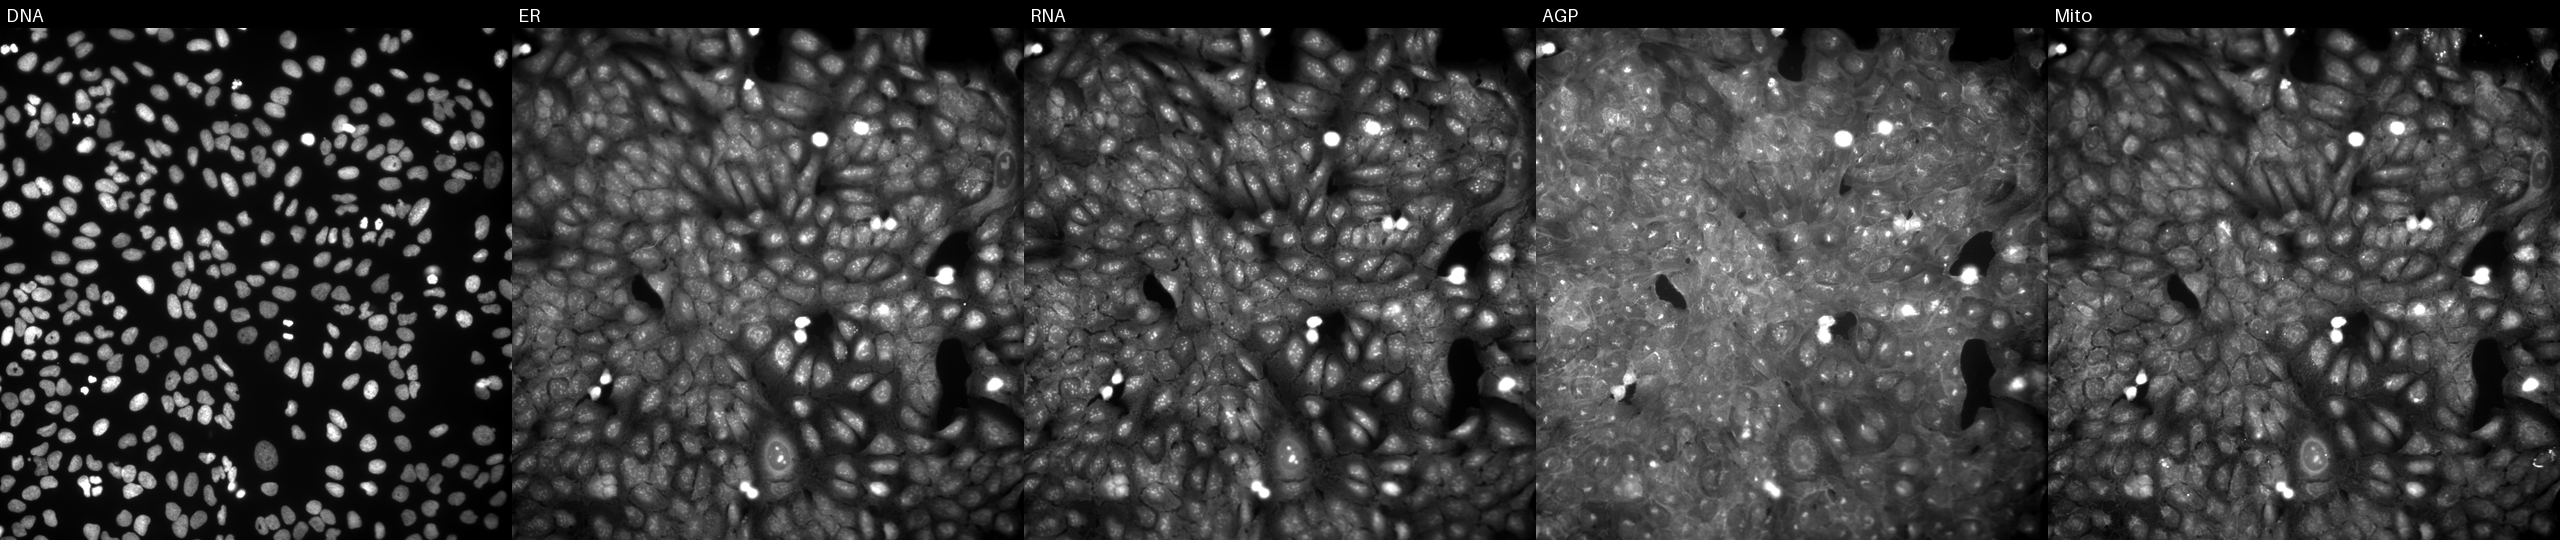
Five-channel Cell Painting image of U2OS cells perturbed with a small-molecule compound. Channels (left→right): Hoechst 33342, concanavalin A, SYTO 14, phalloidin and WGA, MitoTracker.